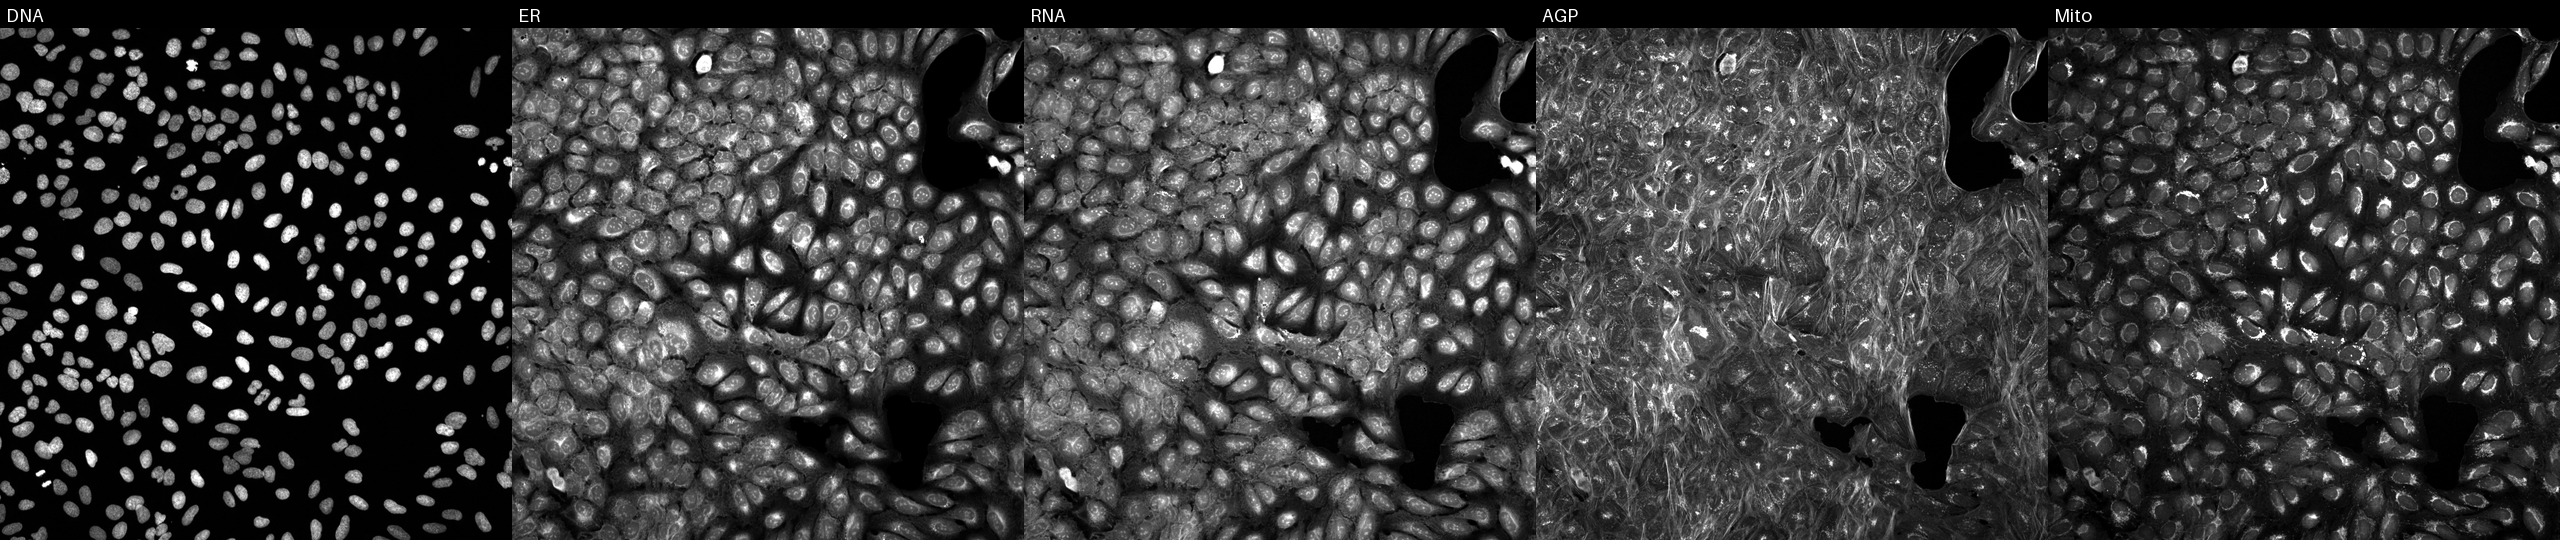
JUMP Cell Painting — TARGET2 plate. U2OS cells treated with a small-molecule compound. From left to right: Hoechst 33342, concanavalin A, SYTO 14, phalloidin and WGA, MitoTracker.